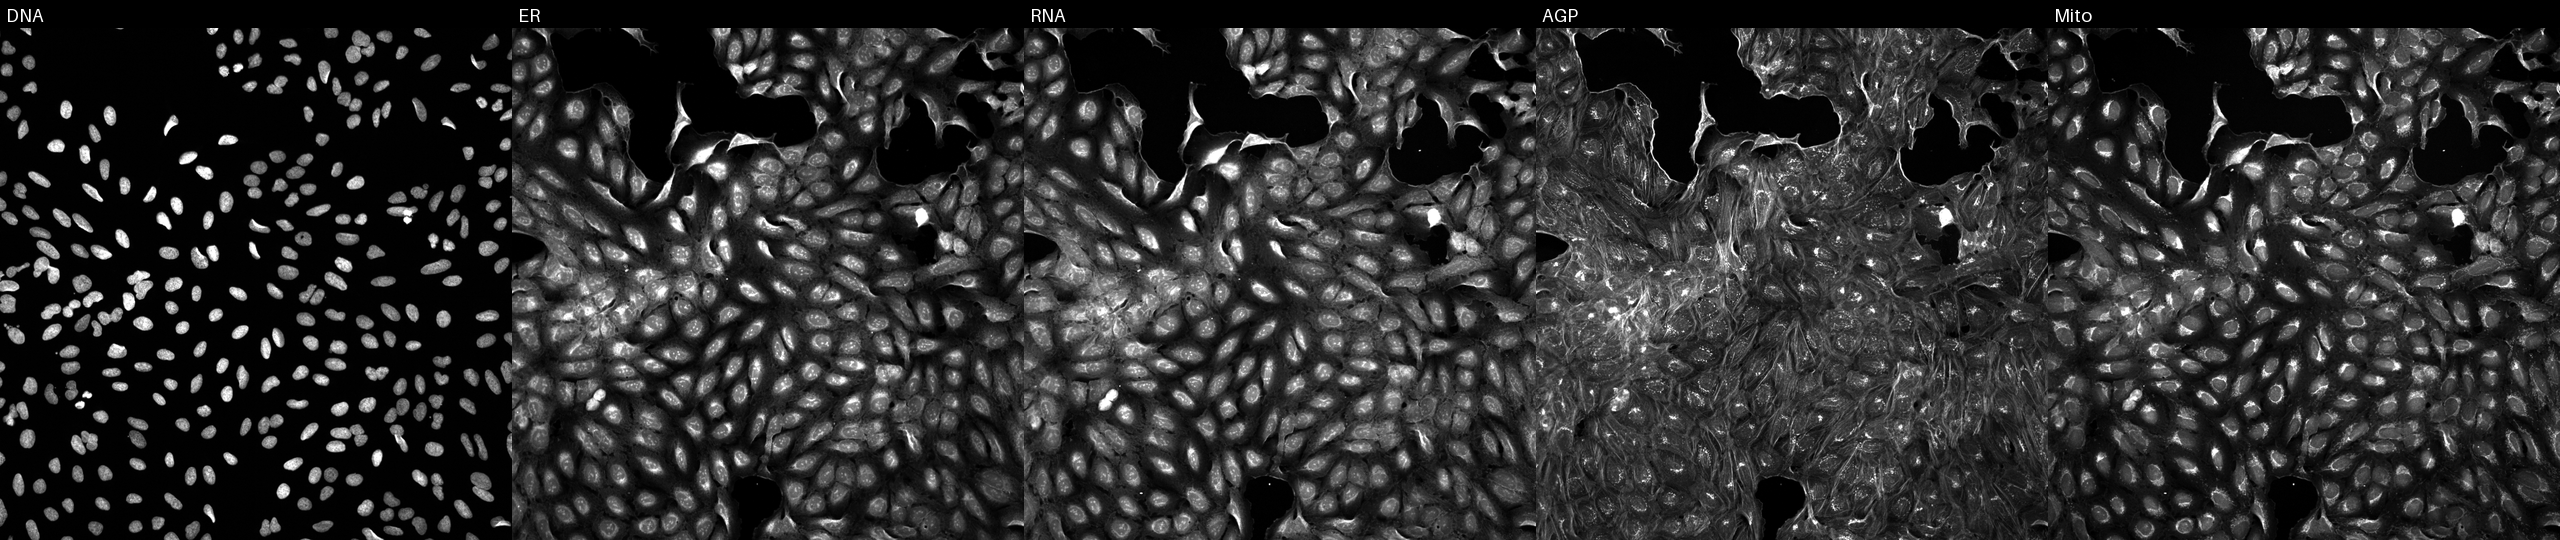
Panels show, left to right, DNA, ER, RNA, AGP, and Mito. U2OS osteosarcoma cells treated with DMSO vehicle only (negative control). Cell Painting assay, JUMP-CP dataset. Source 5, plate APTJUM106, well K02.